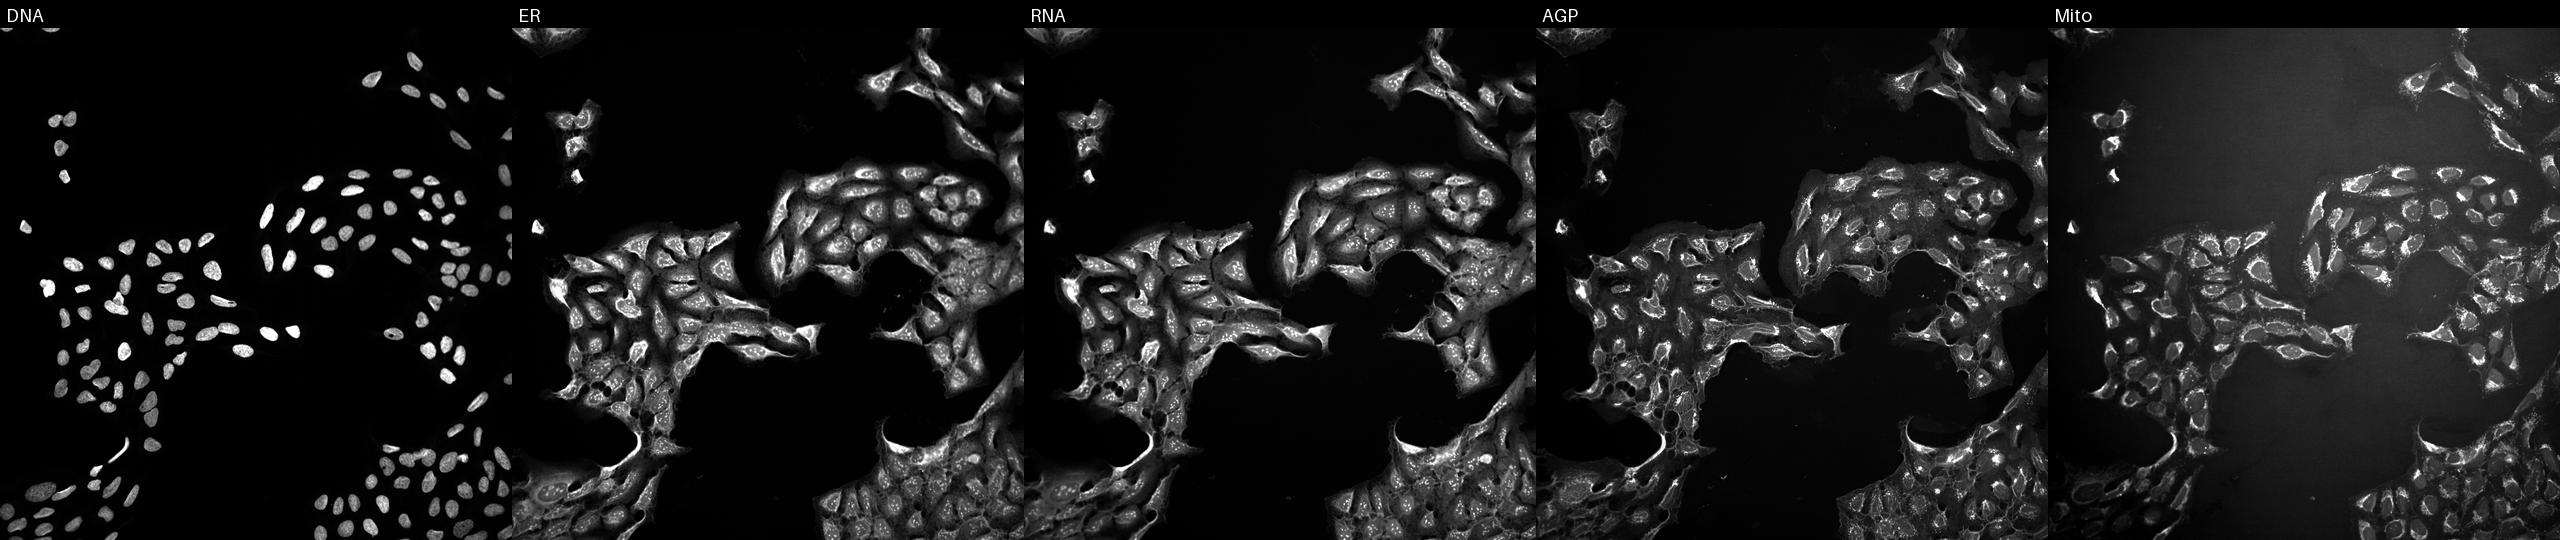
From left to right: DNA, ER, RNA, AGP, and Mito. U2OS osteosarcoma cells perturbed with a small-molecule compound. Cell Painting assay, JUMP-CP dataset.